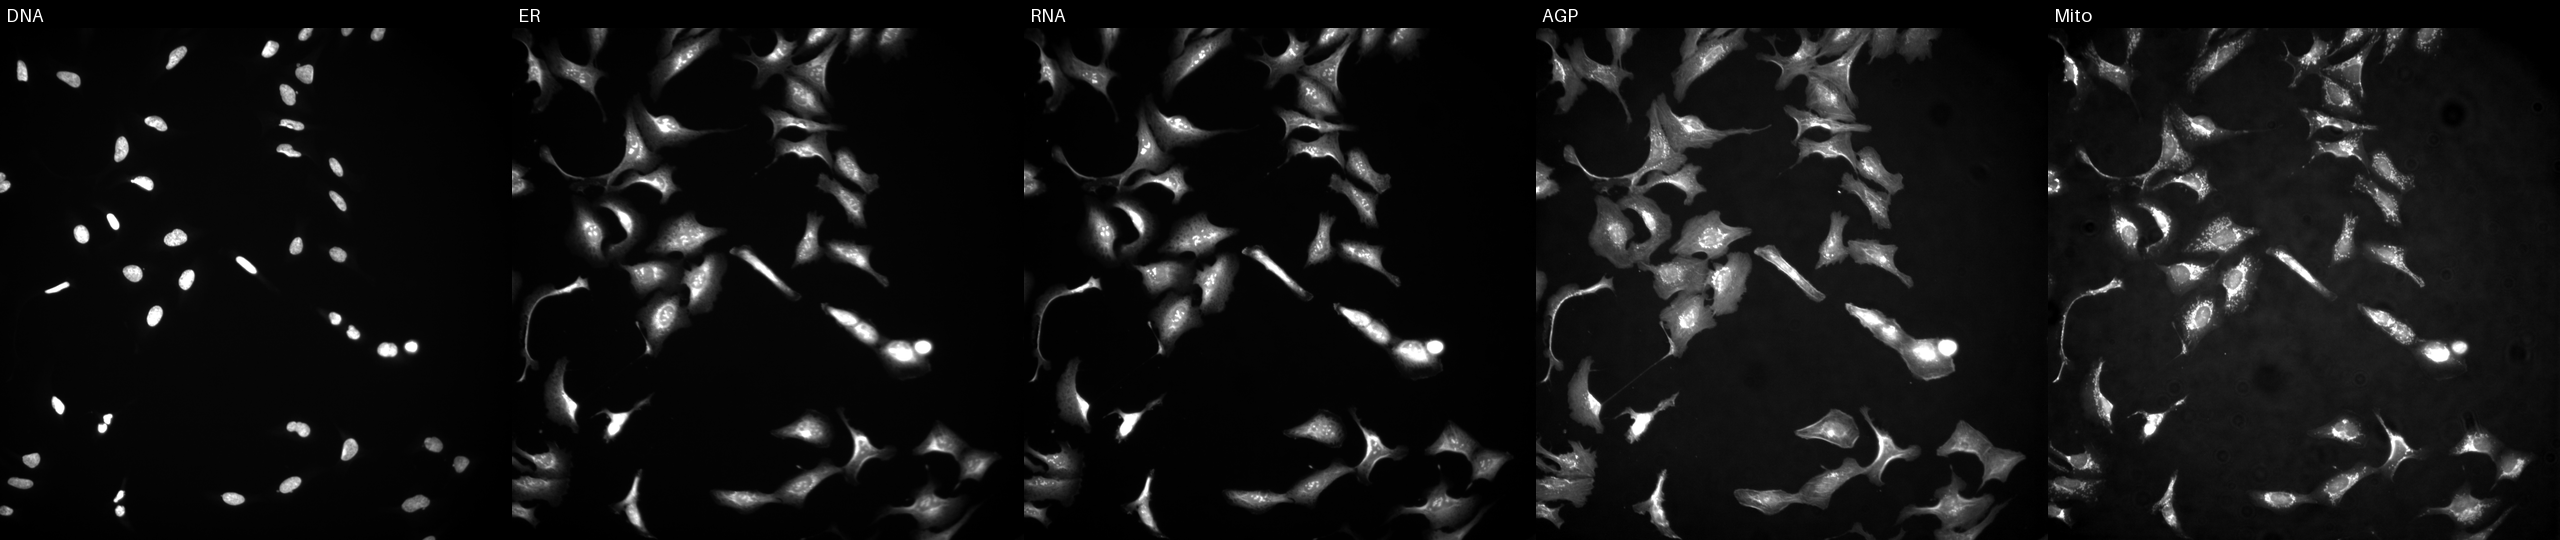
The five panels, left to right, show Hoechst 33342, concanavalin A, SYTO 14, phalloidin and WGA, MitoTracker. U2OS osteosarcoma cells transduced with an ORF construct for LETM2 (JUMP id JCP2022_912301). Cell Painting assay, JUMP-CP dataset.